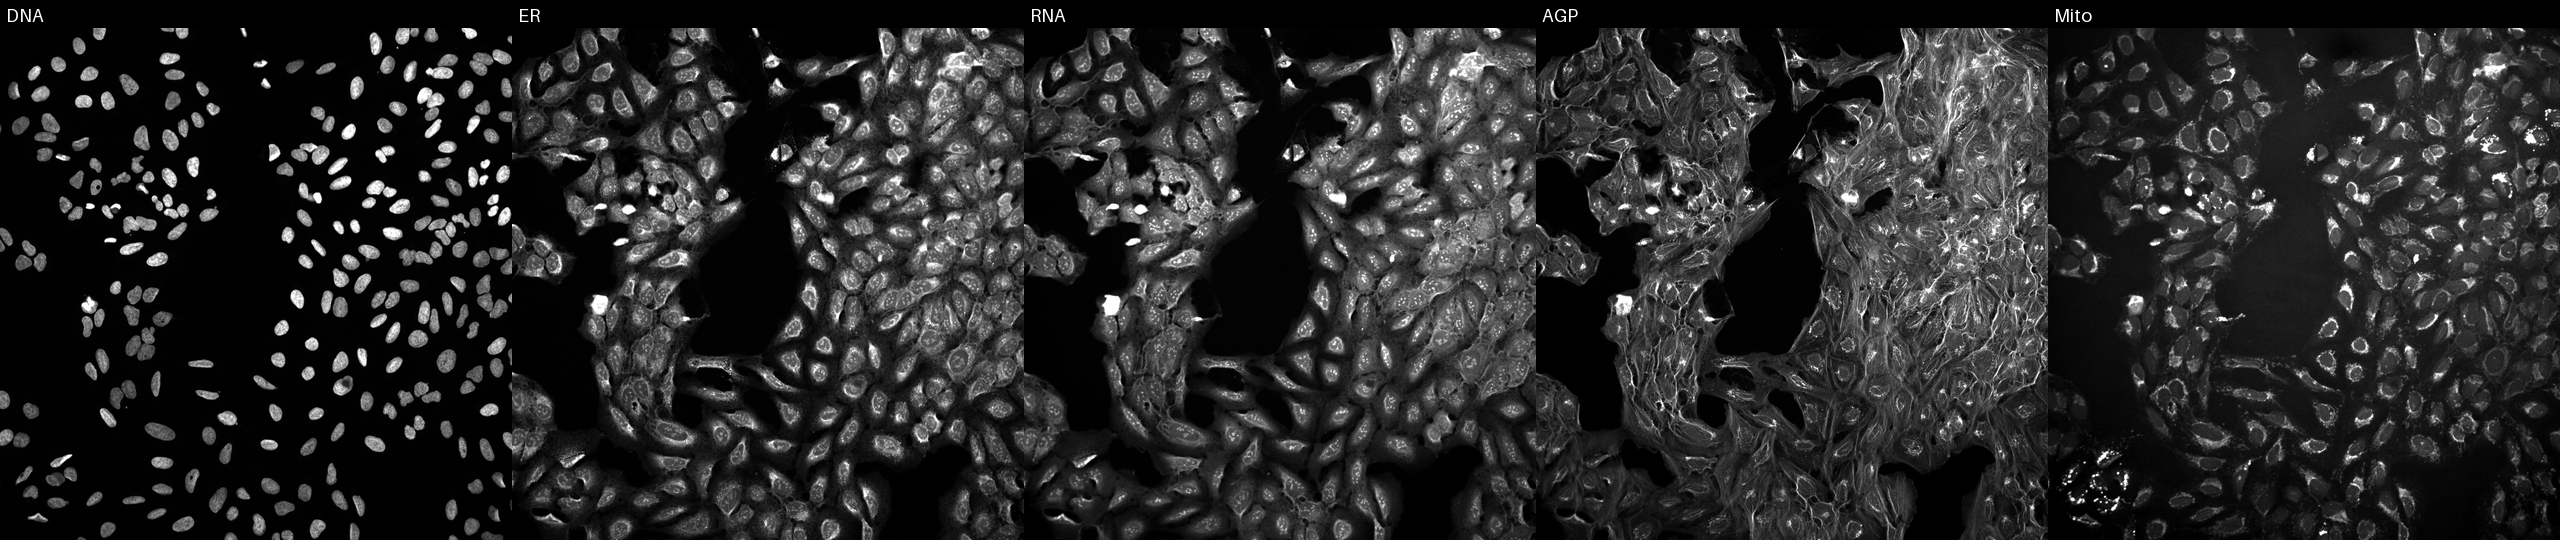
High-content fluorescence microscopy (Cell Painting). Cell line: U2OS. Perturbation: treated with DMSO vehicle only (negative control). Channels (left→right): DNA, ER, RNA, AGP, and Mito.